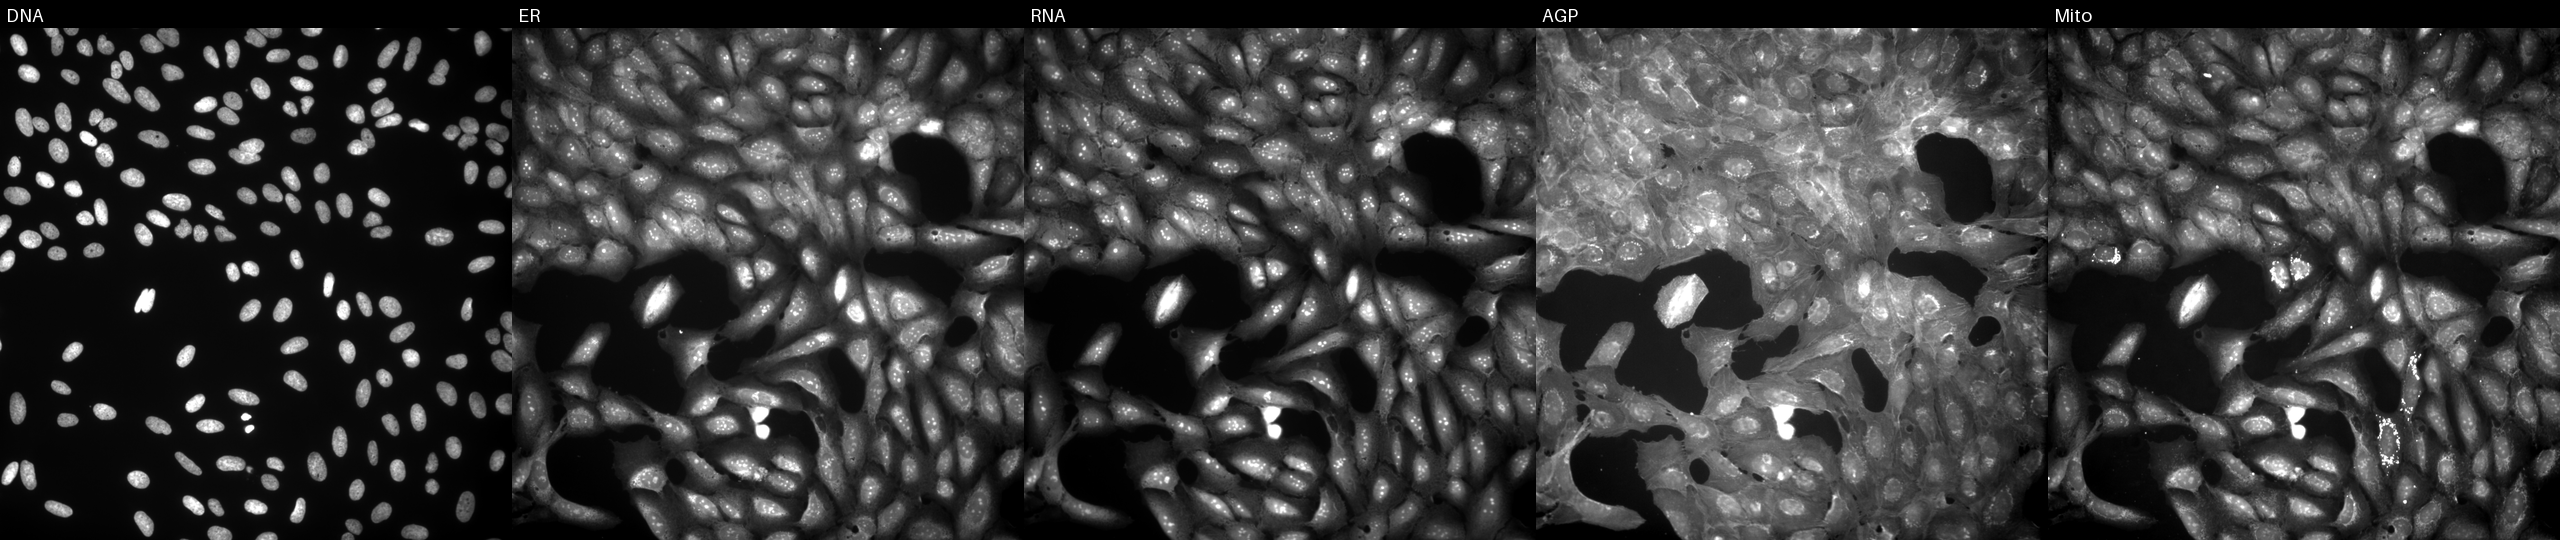
Channels (left→right): Hoechst 33342, concanavalin A, SYTO 14, phalloidin and WGA, MitoTracker. U2OS osteosarcoma cells perturbed with a small-molecule compound (InChIKey NDKYICANXPTKKC-UHFFFAOYSA-N). Cell Painting assay, JUMP-CP dataset. Source 9, plate GR00003382, well I29.